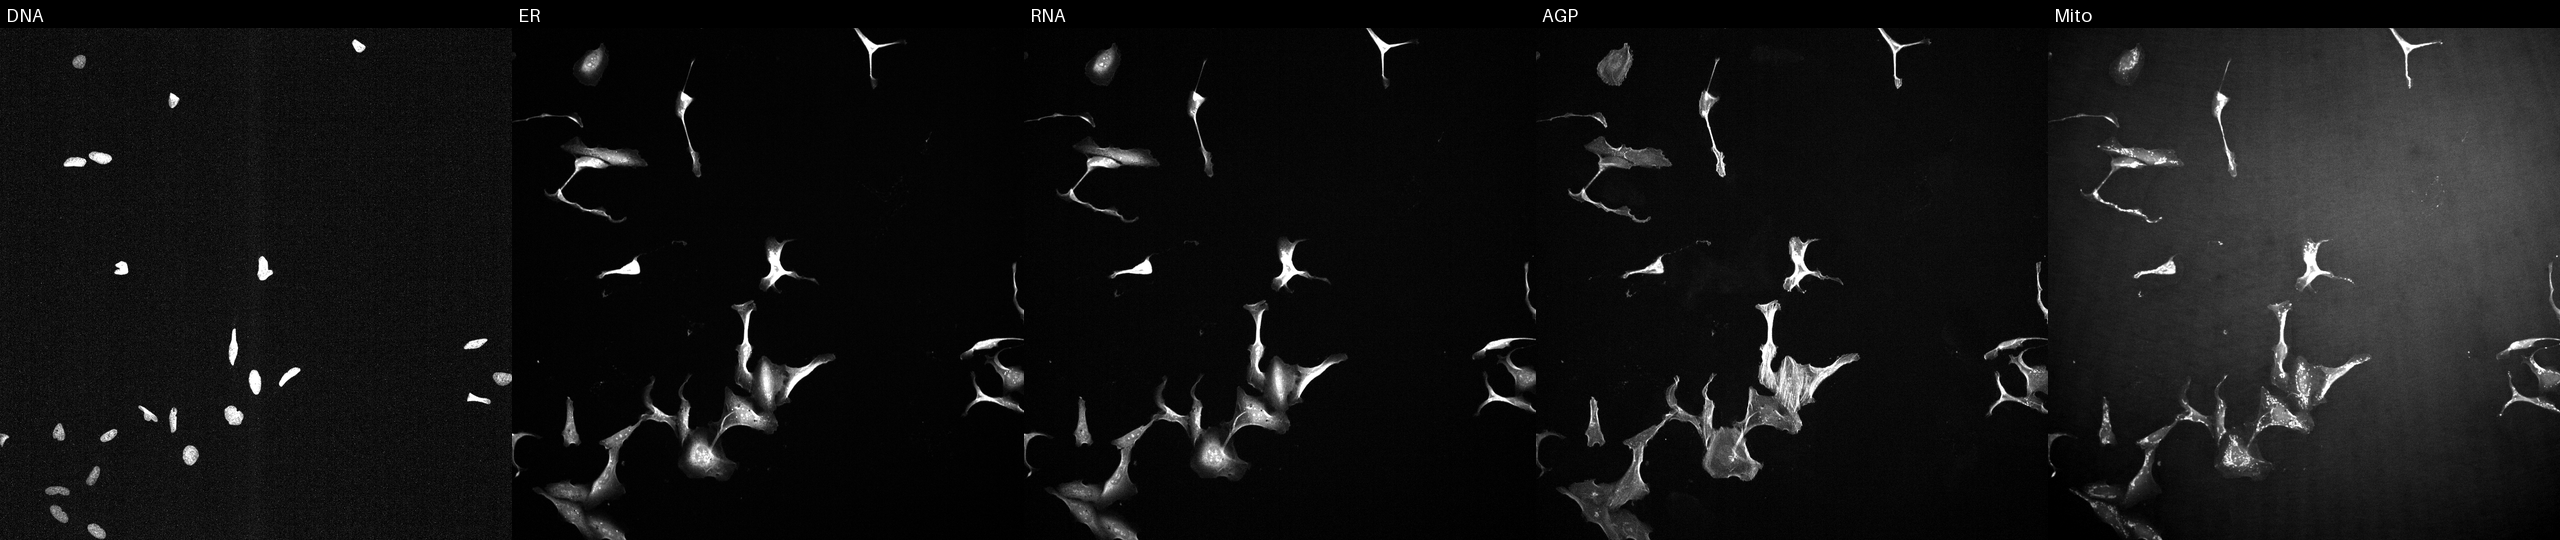
U2OS cells, Cell Painting assay, exposed to a small-molecule compound (InChIKey YKJYKKNCCRKFSL-UHFFFAOYSA-N) [SMILES: COc1ccc(CC2NCC(O)C2OC(C)=O)cc1]. The five panels, left to right, show DNA (nuclei); ER (endoplasmic reticulum); RNA (nucleoli and cytoplasmic RNA); AGP (actin cytoskeleton, Golgi, and plasma membrane); Mito (mitochondria). Each panel is percentile-stretched 16-bit fluorescence.